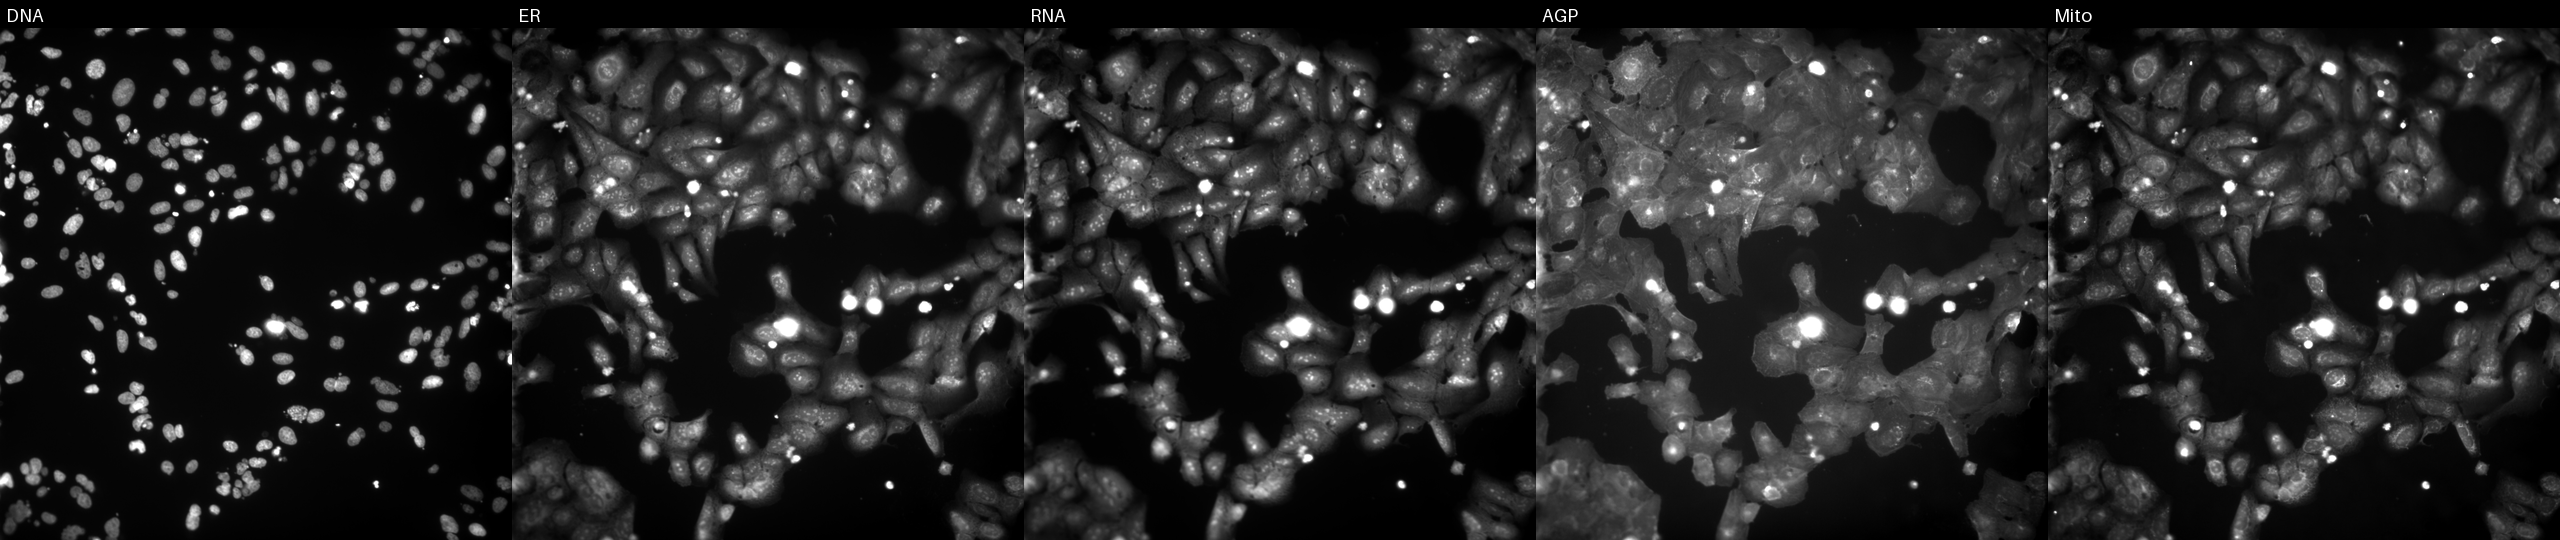
This image strip shows the five Cell Painting channels for a single field of U2OS cells exposed to a small-molecule compound (InChIKey FBIIVRLLNKYTDS-UHFFFAOYSA-N) [SMILES: CCOc1ccc(NC(=O)COc2c(C)ccc(C)c2C)cc1]. The five panels, left to right, show DNA (nuclei); ER (endoplasmic reticulum); RNA (nucleoli and cytoplasmic RNA); AGP (actin cytoskeleton, Golgi, and plasma membrane); Mito (mitochondria).